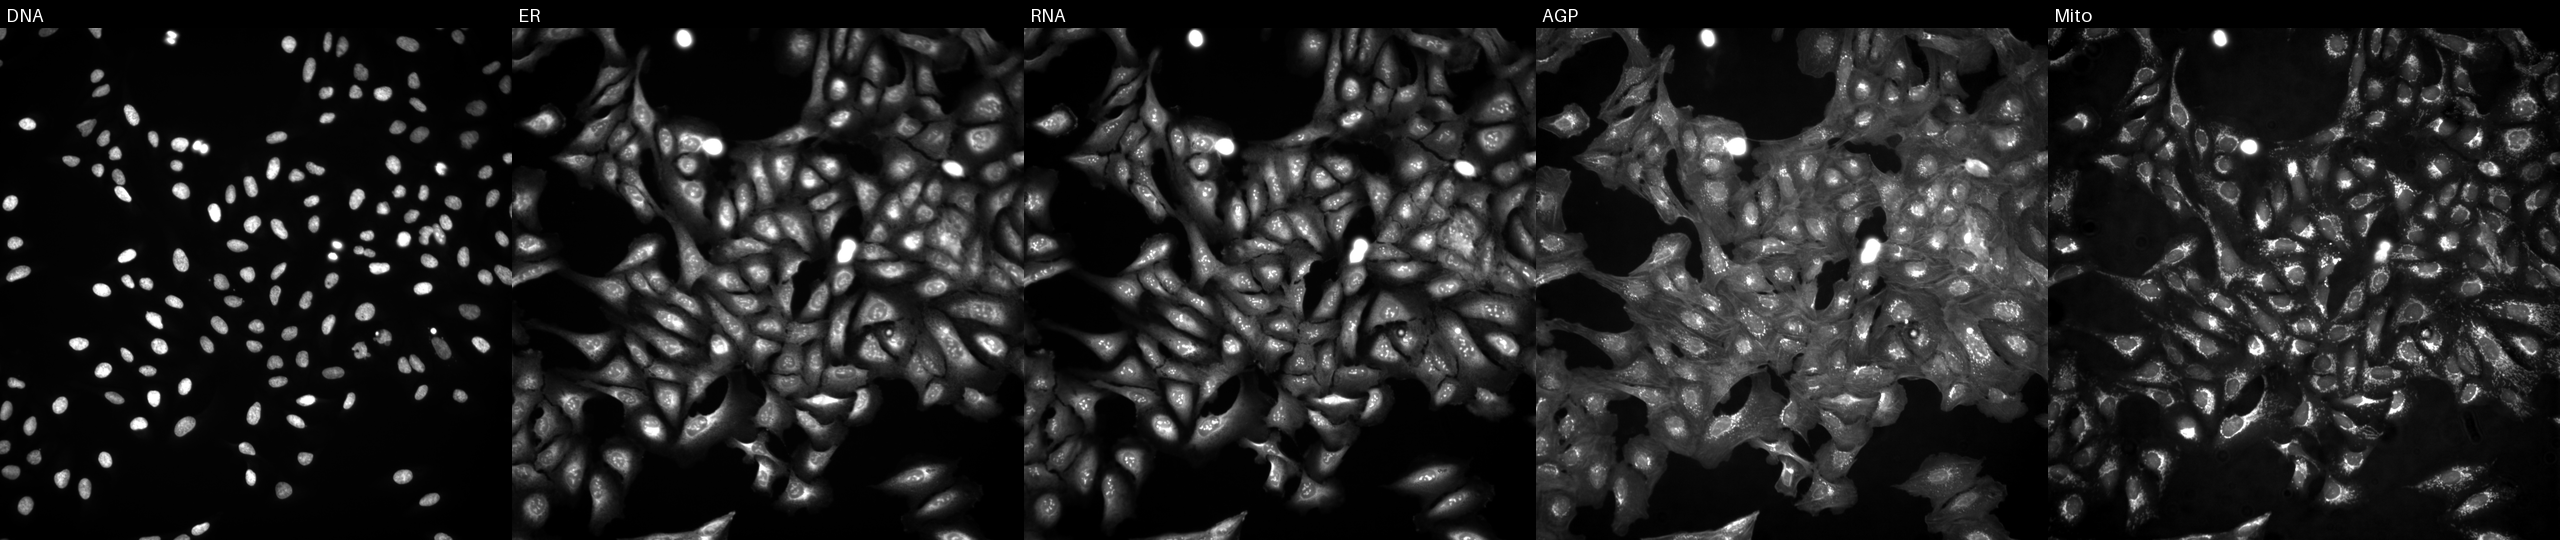
This image strip shows the five Cell Painting channels for a single field of U2OS cells untreated (empty-well control) (JUMP id JCP2022_999999). Panels show, left to right, DNA, ER, RNA, AGP, and Mito.